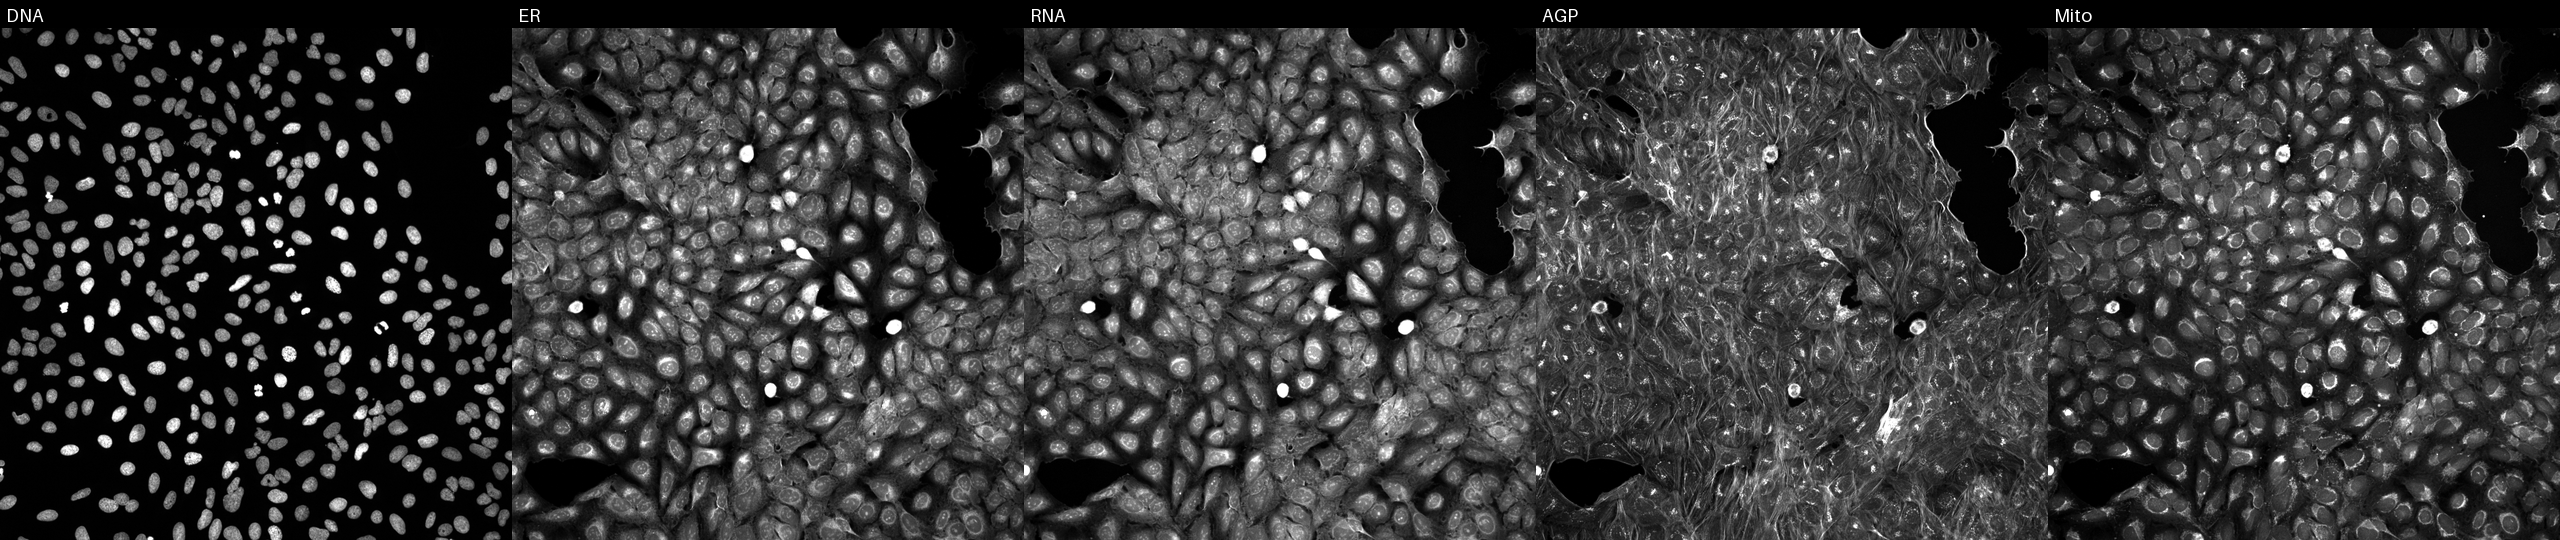
This image strip shows the five Cell Painting channels for a single field of U2OS cells treated with a small-molecule compound [SMILES: COc1ccc(-c2coc3cc(O)ccc3c2=O)cc1] (JUMP id JCP2022_030831). Channels (left→right): Hoechst 33342, concanavalin A, SYTO 14, phalloidin and WGA, MitoTracker.